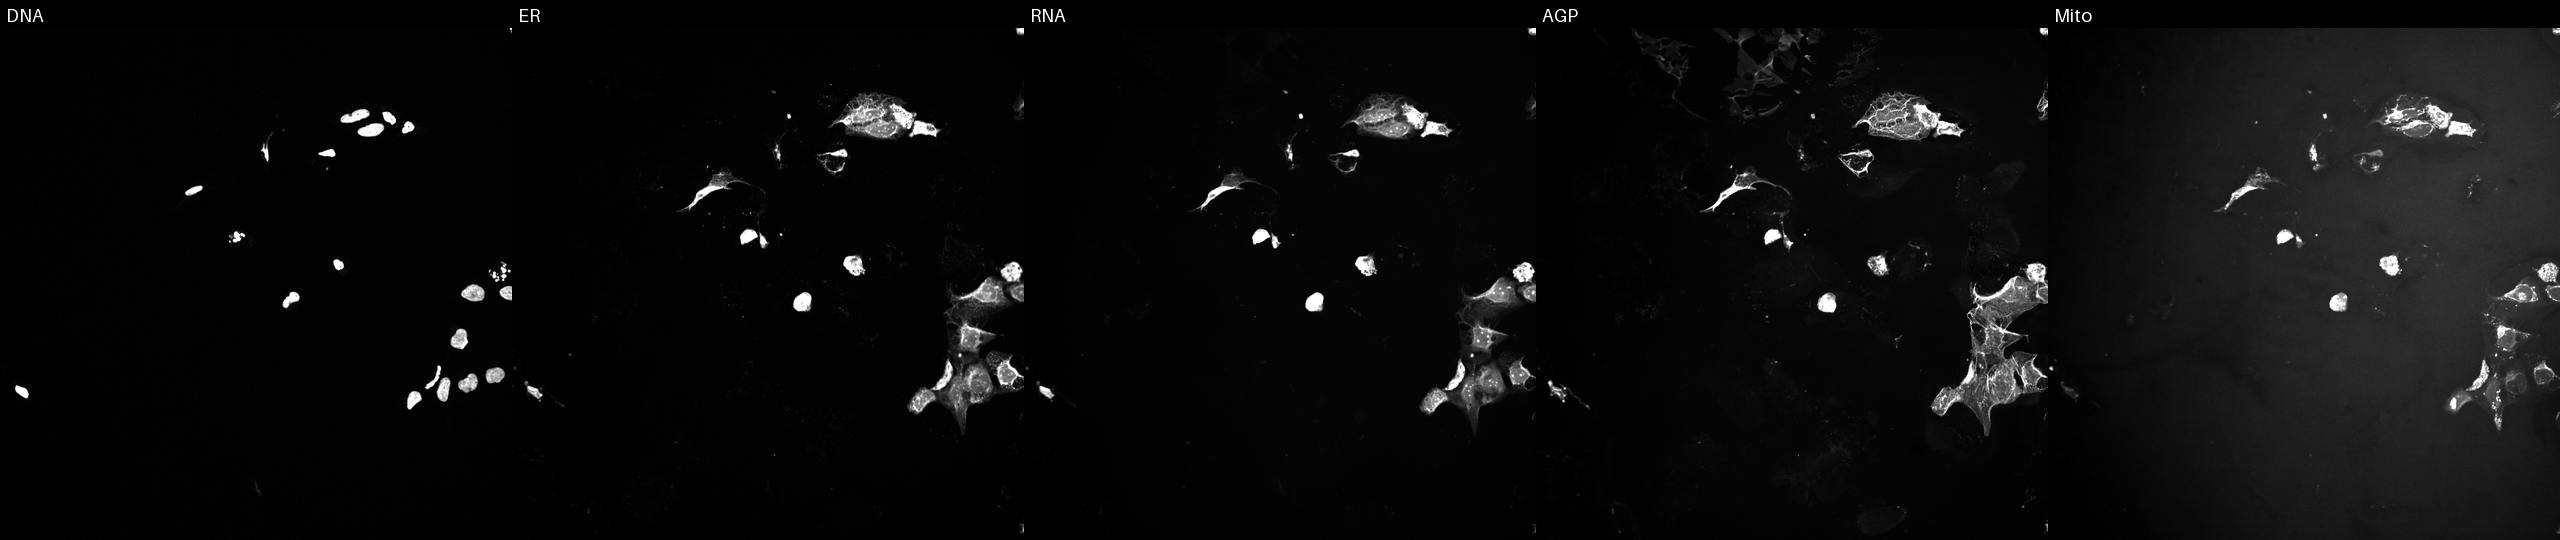
JUMP Cell Painting — TARGET2 plate. U2OS cells exposed to a small-molecule compound (InChIKey WSMQUUGTQYPVPD-UHFFFAOYSA-N) (JUMP id JCP2022_100876). Panels show, left to right, DNA, ER, RNA, AGP, and Mito.